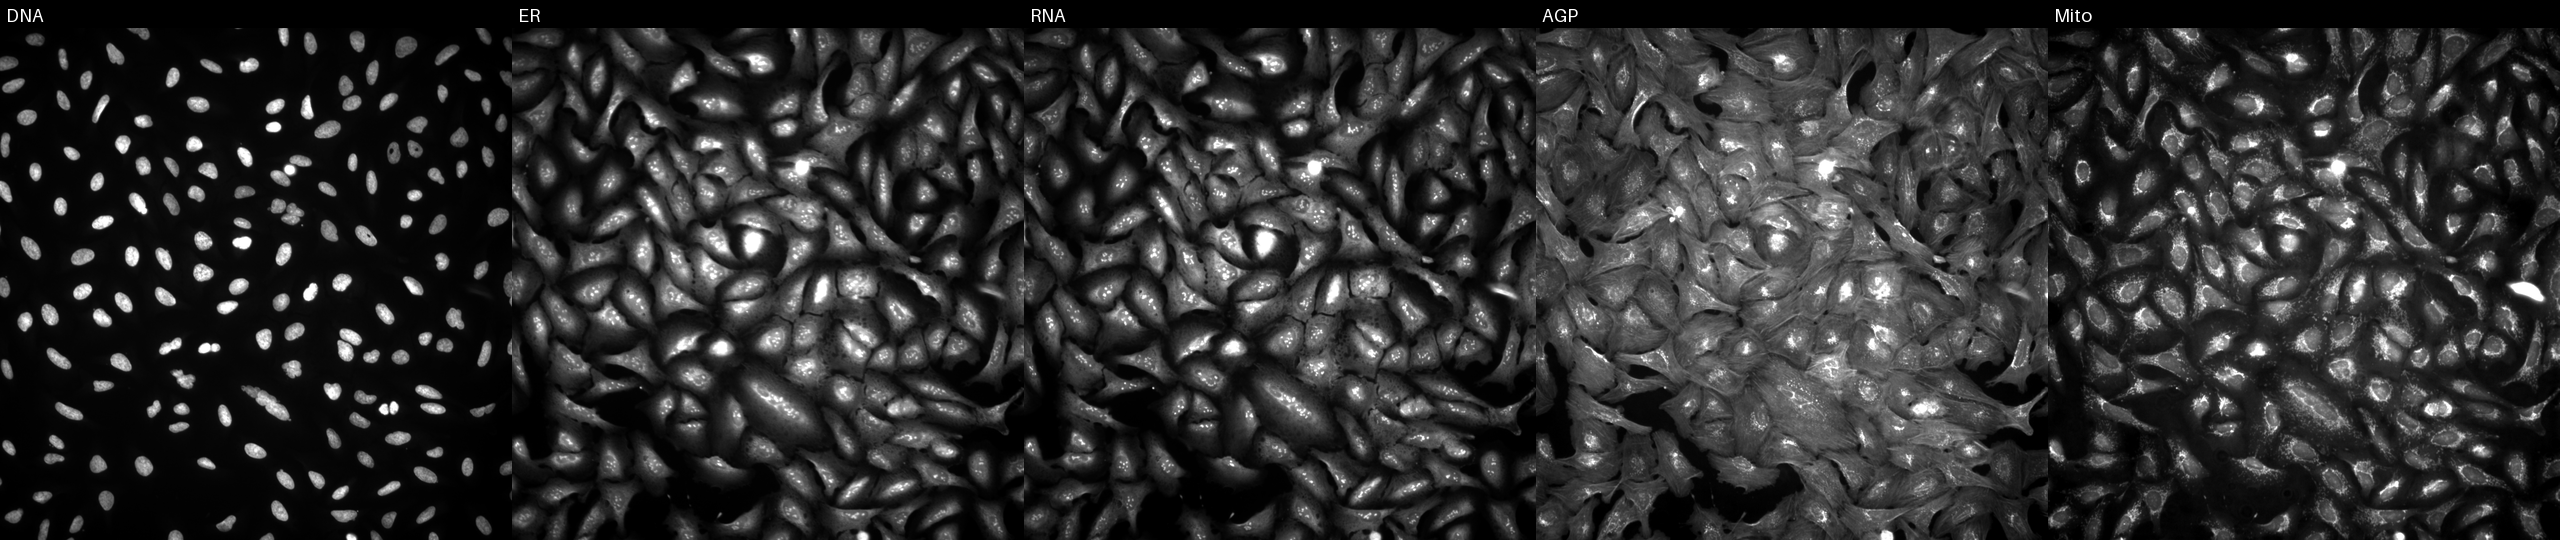
This image strip shows the five Cell Painting channels for a single field of U2OS cells transduced with an ORF construct for RGS5. Channels (left→right): DNA (nuclei); ER (endoplasmic reticulum); RNA (nucleoli and cytoplasmic RNA); AGP (actin cytoskeleton, Golgi, and plasma membrane); Mito (mitochondria).